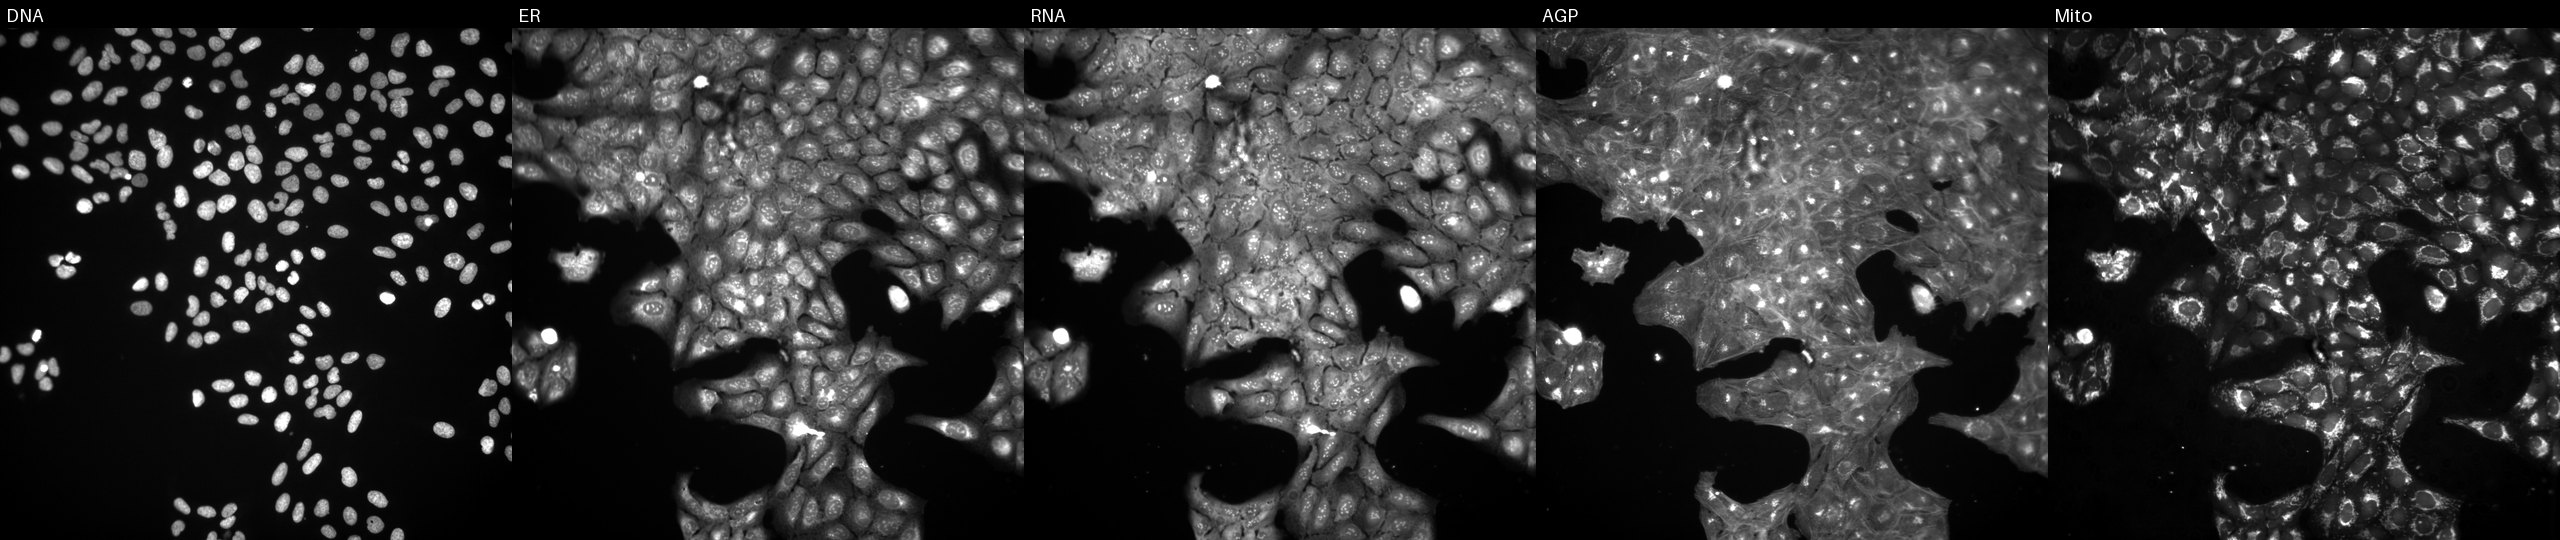
Five-channel Cell Painting image of U2OS cells exposed to a small-molecule compound [SMILES: CC(C)C(=O)c1c(C(C)C)nn2ccccc12] (JUMP id JCP2022_113779). The five panels, left to right, show DNA (nuclei); ER (endoplasmic reticulum); RNA (nucleoli and cytoplasmic RNA); AGP (actin cytoskeleton, Golgi, and plasma membrane); Mito (mitochondria).